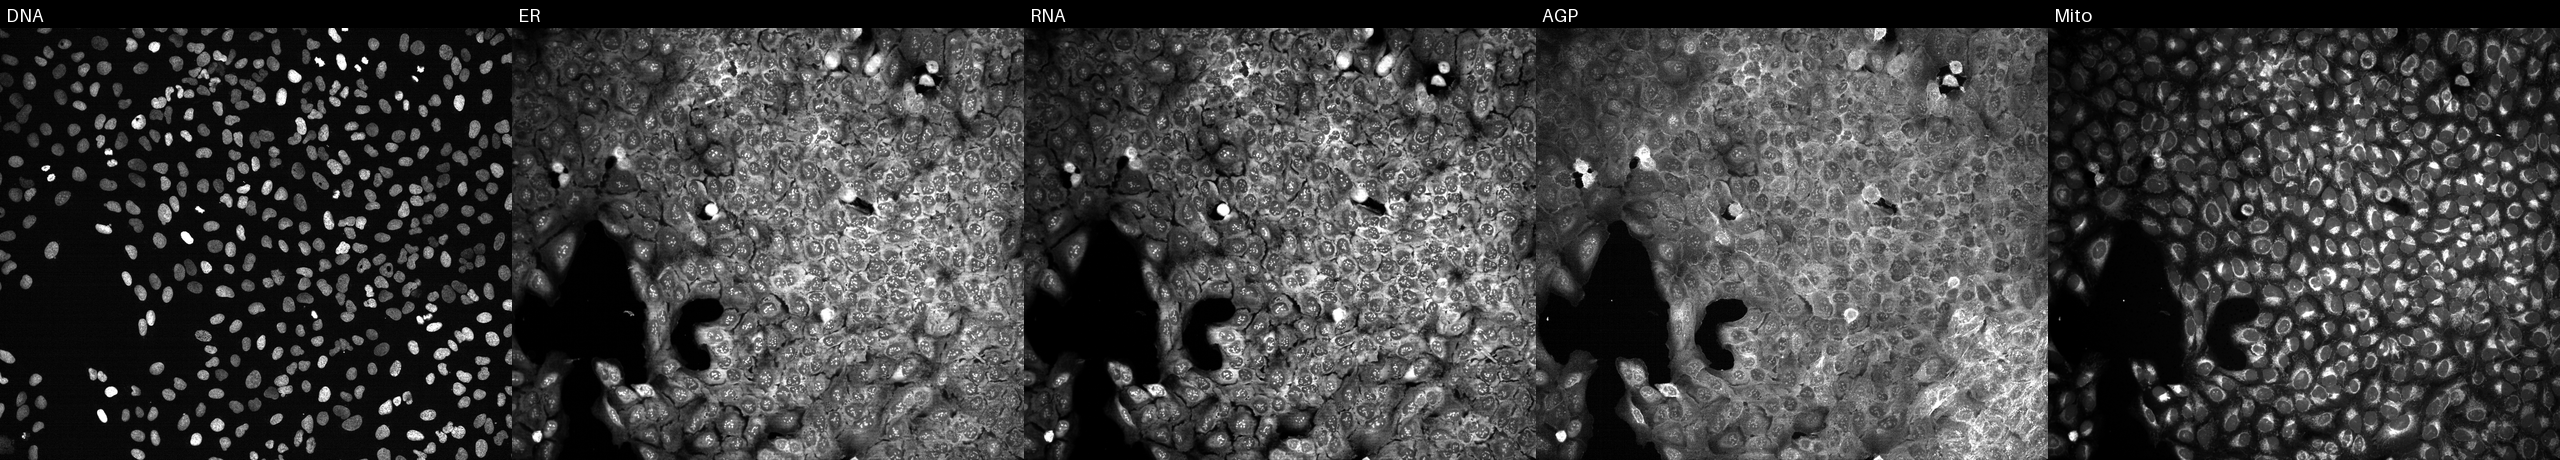
High-content fluorescence microscopy (Cell Painting). Cell line: U2OS. Perturbation: following CRISPR knockout of ST6GAL1. Panels show, left to right, DNA (nuclei); ER (endoplasmic reticulum); RNA (nucleoli and cytoplasmic RNA); AGP (actin cytoskeleton, Golgi, and plasma membrane); Mito (mitochondria).